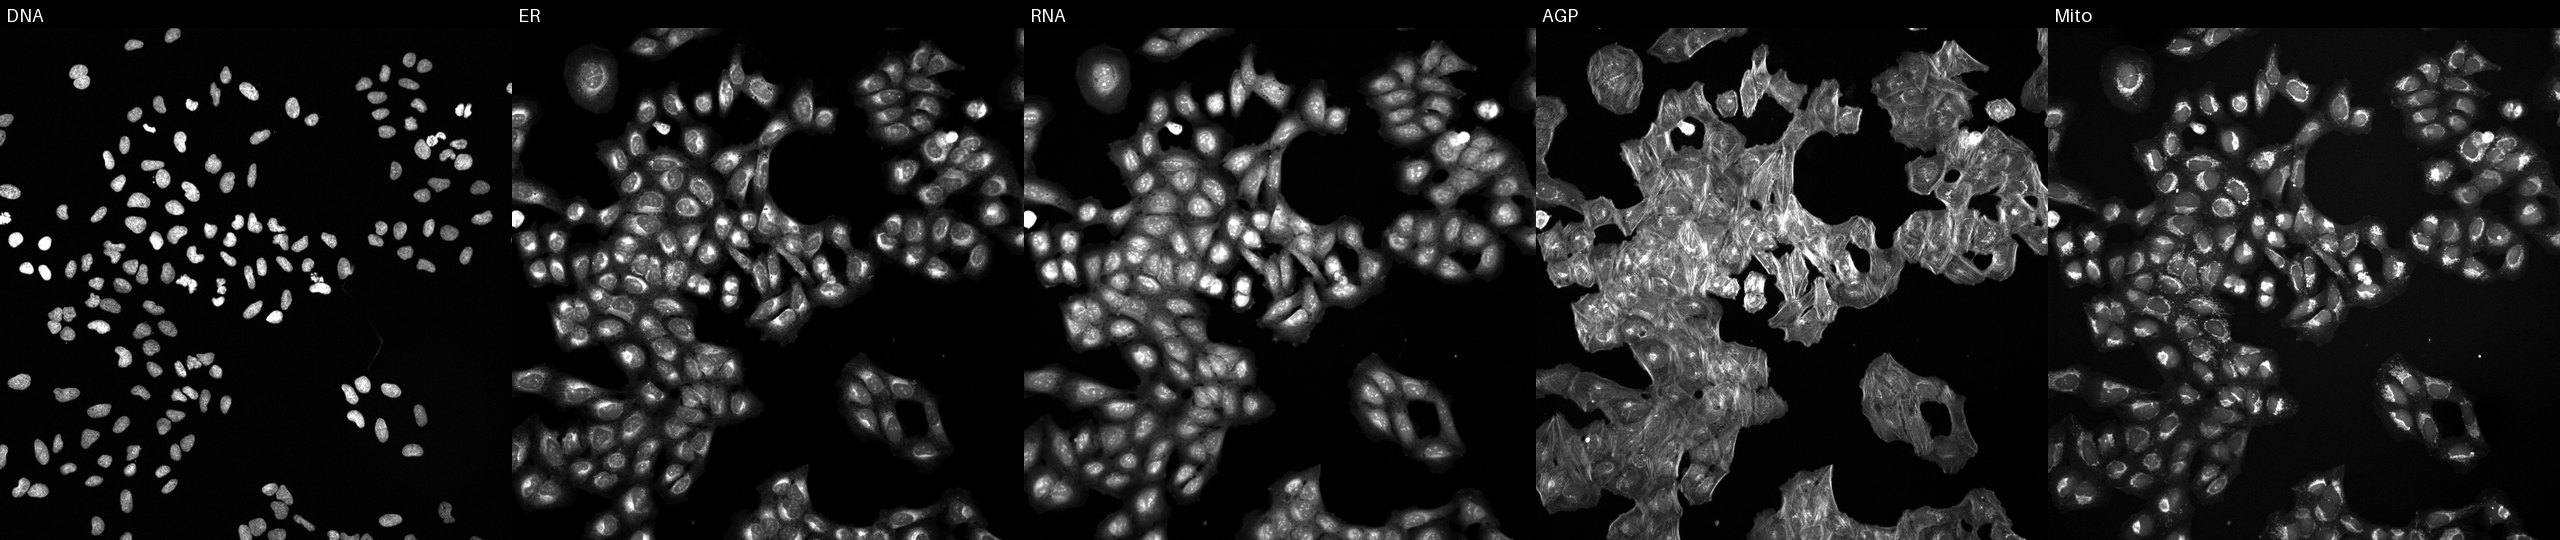
U2OS cells, Cell Painting assay, exposed to the positive-control compound NVS-PAK1-1 (JUMP id JCP2022_064022). Channels (left→right): DNA, ER, RNA, AGP, and Mito. Each panel is percentile-stretched 16-bit fluorescence.